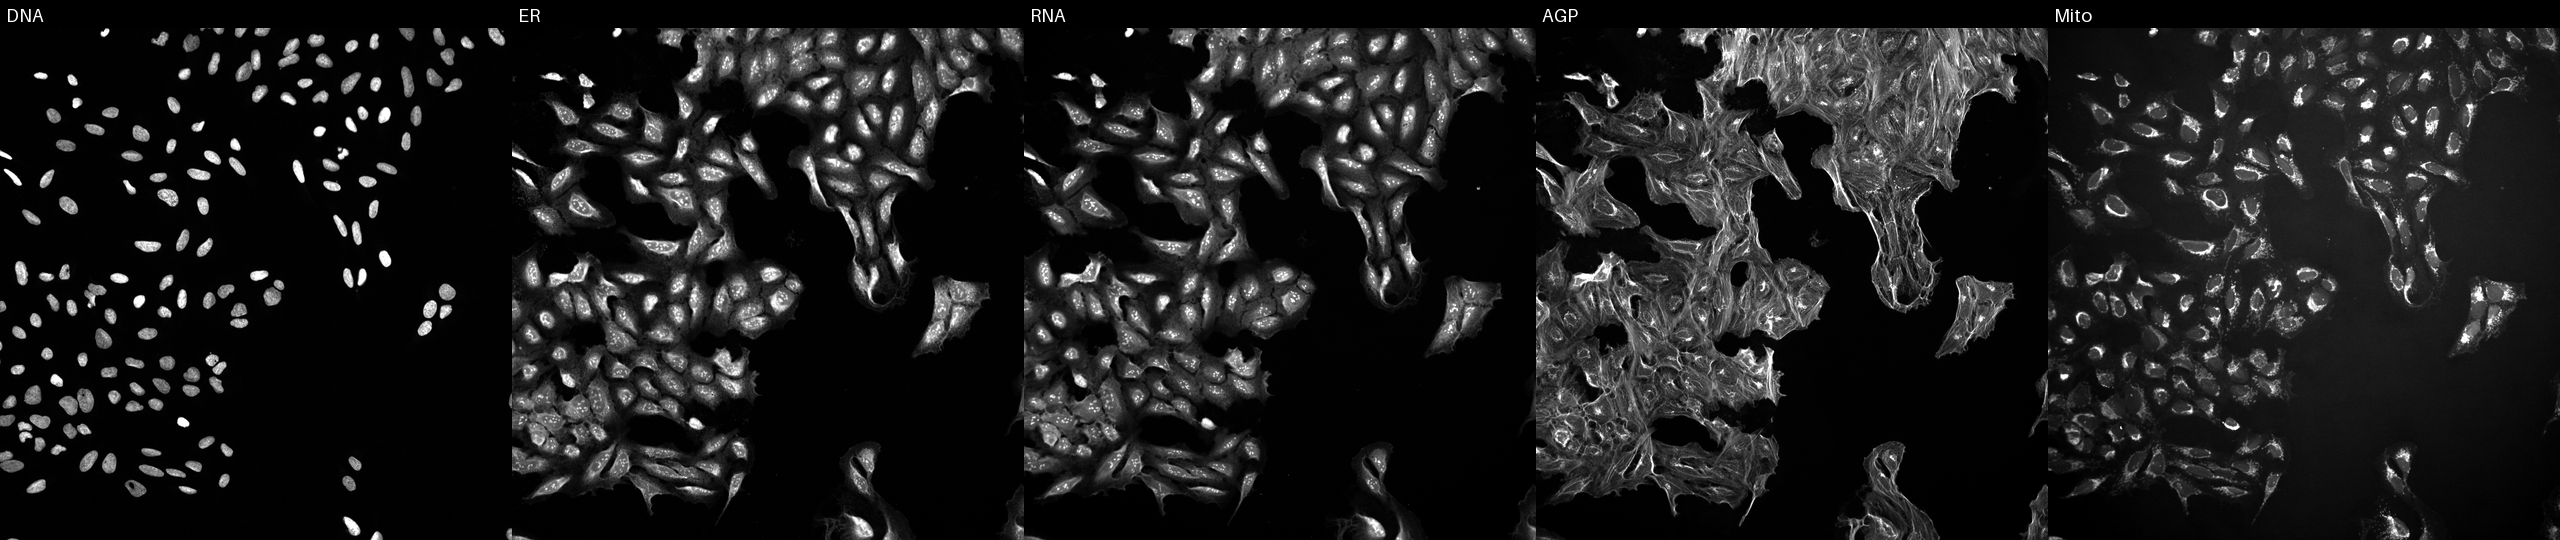
U2OS cells, Cell Painting assay, treated with DMSO vehicle only (negative control) (JUMP id JCP2022_033924). From left to right: Hoechst 33342, concanavalin A, SYTO 14, phalloidin and WGA, MitoTracker. Each panel is percentile-stretched 16-bit fluorescence.